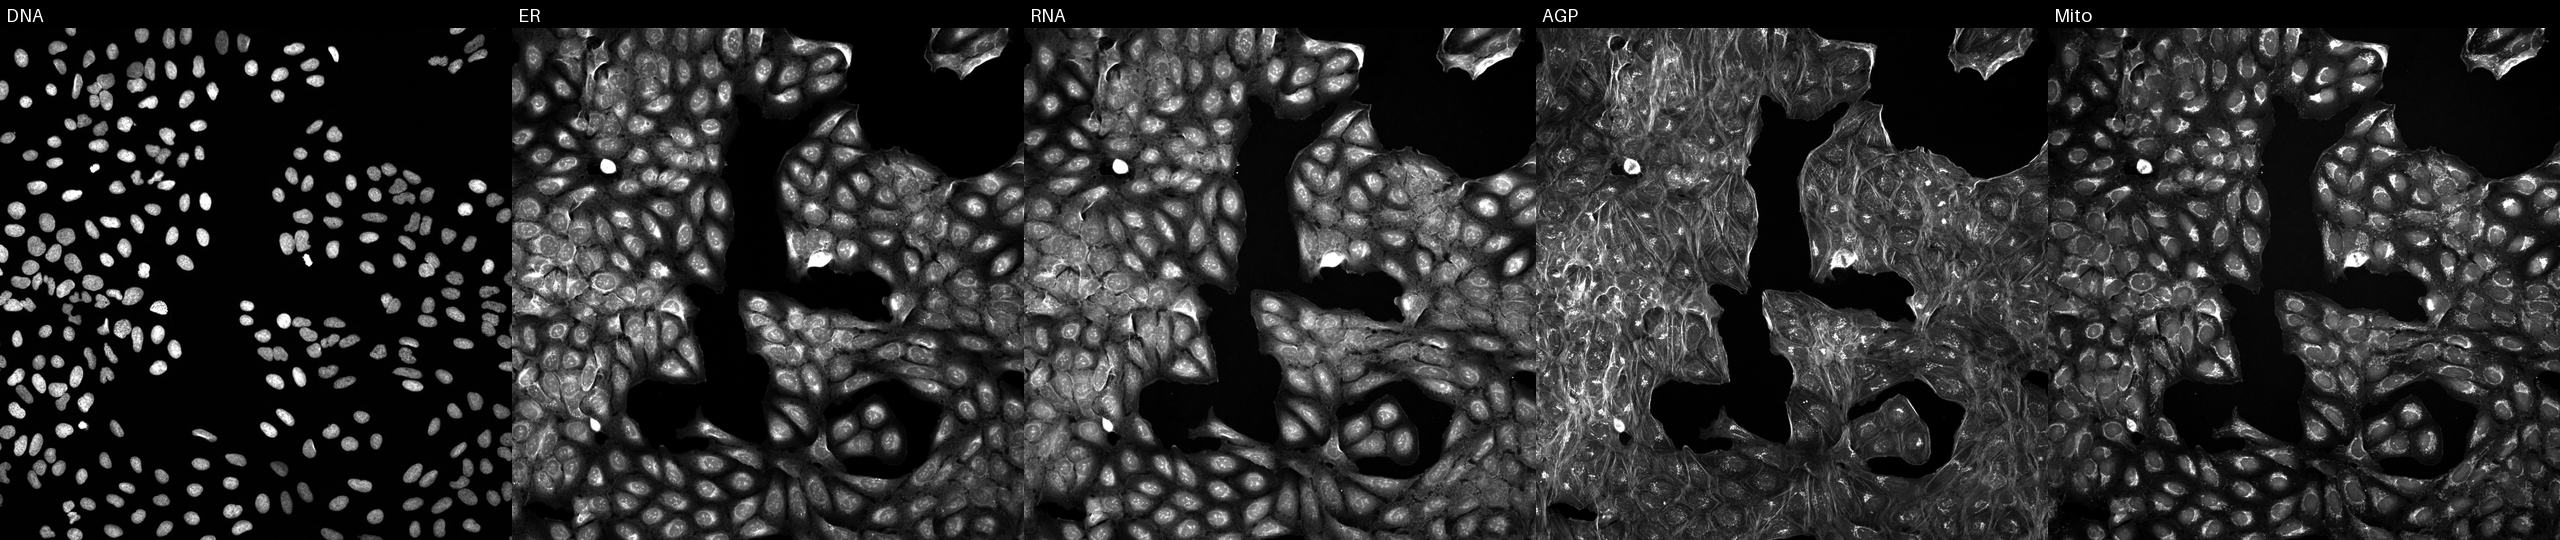
High-content fluorescence microscopy (Cell Painting). Cell line: U2OS. Perturbation: treated with a small-molecule compound (InChIKey PFHDWRIVDDIFRP-UHFFFAOYSA-N) (JUMP id JCP2022_068238). From left to right: Hoechst 33342, concanavalin A, SYTO 14, phalloidin and WGA, MitoTracker. Source 5, plate ACPJUM012, well F07.